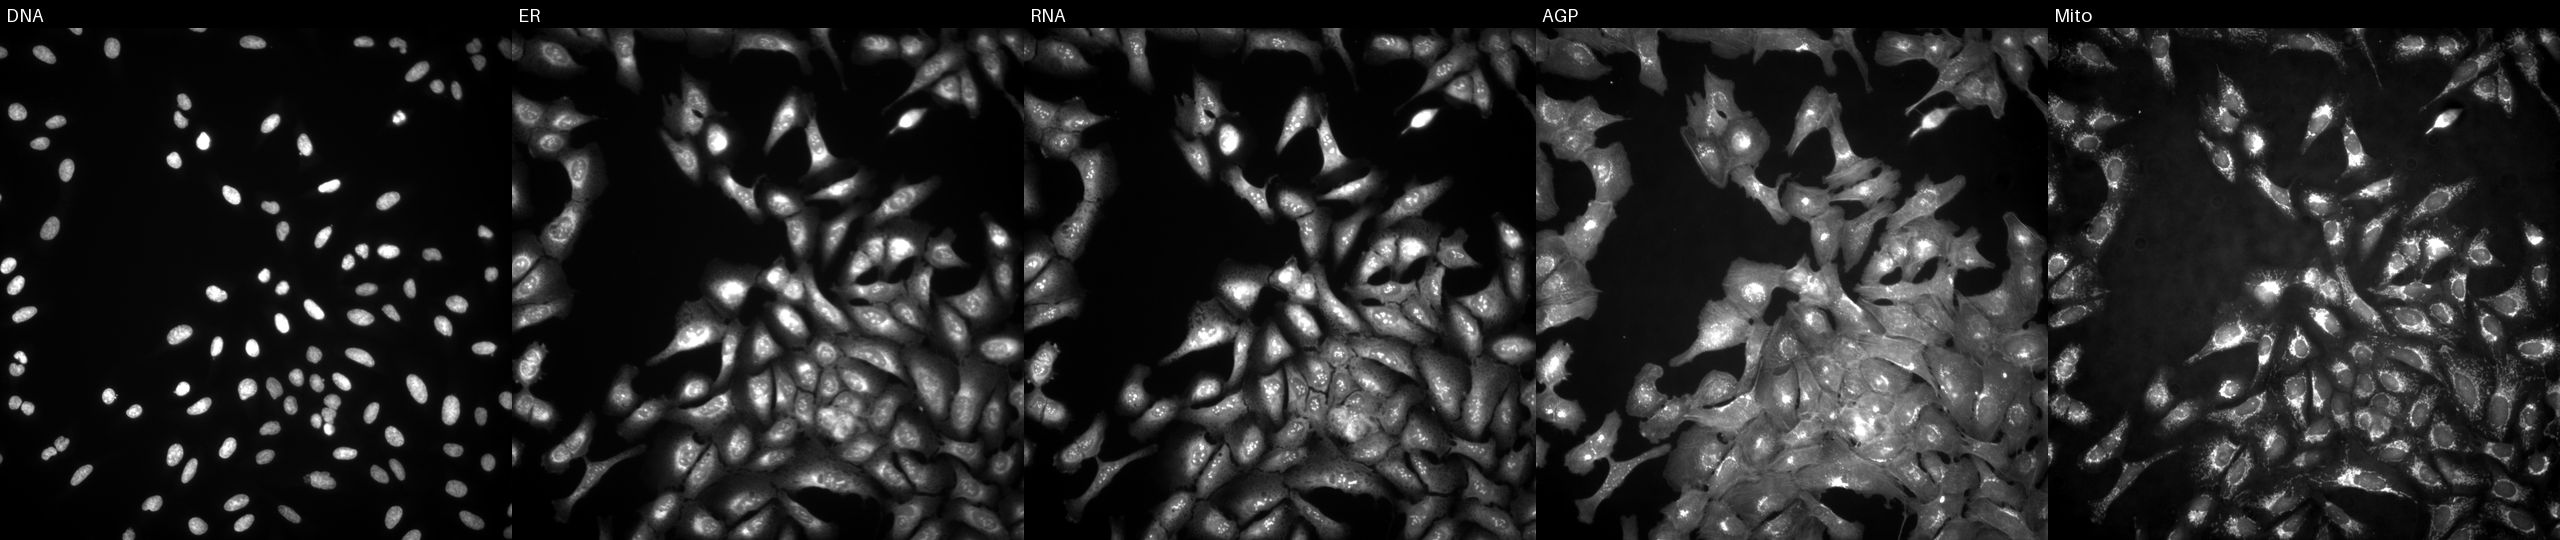
Five-channel Cell Painting image of U2OS cells overexpressing S100A13 via ORF transduction. Panels show, left to right, DNA (nuclei); ER (endoplasmic reticulum); RNA (nucleoli and cytoplasmic RNA); AGP (actin cytoskeleton, Golgi, and plasma membrane); Mito (mitochondria). Source 4, plate BR00123509, well J19.